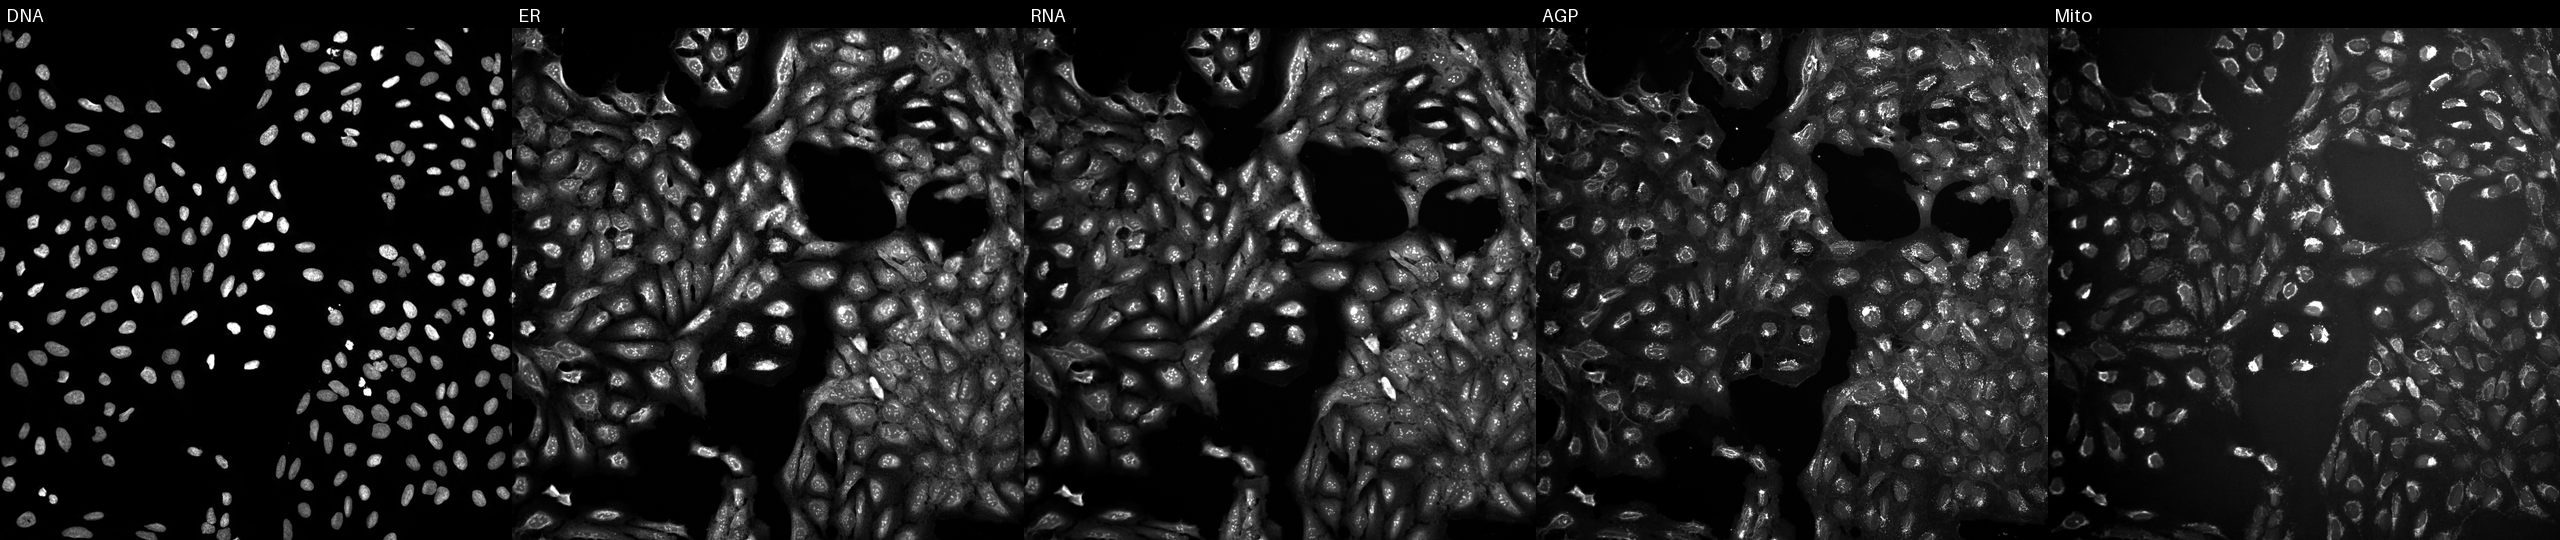
Five-channel Cell Painting image of U2OS cells exposed to a small-molecule compound. From left to right: Hoechst 33342, concanavalin A, SYTO 14, phalloidin and WGA, MitoTracker. Source 10, plate Dest210803-153958, well I24.